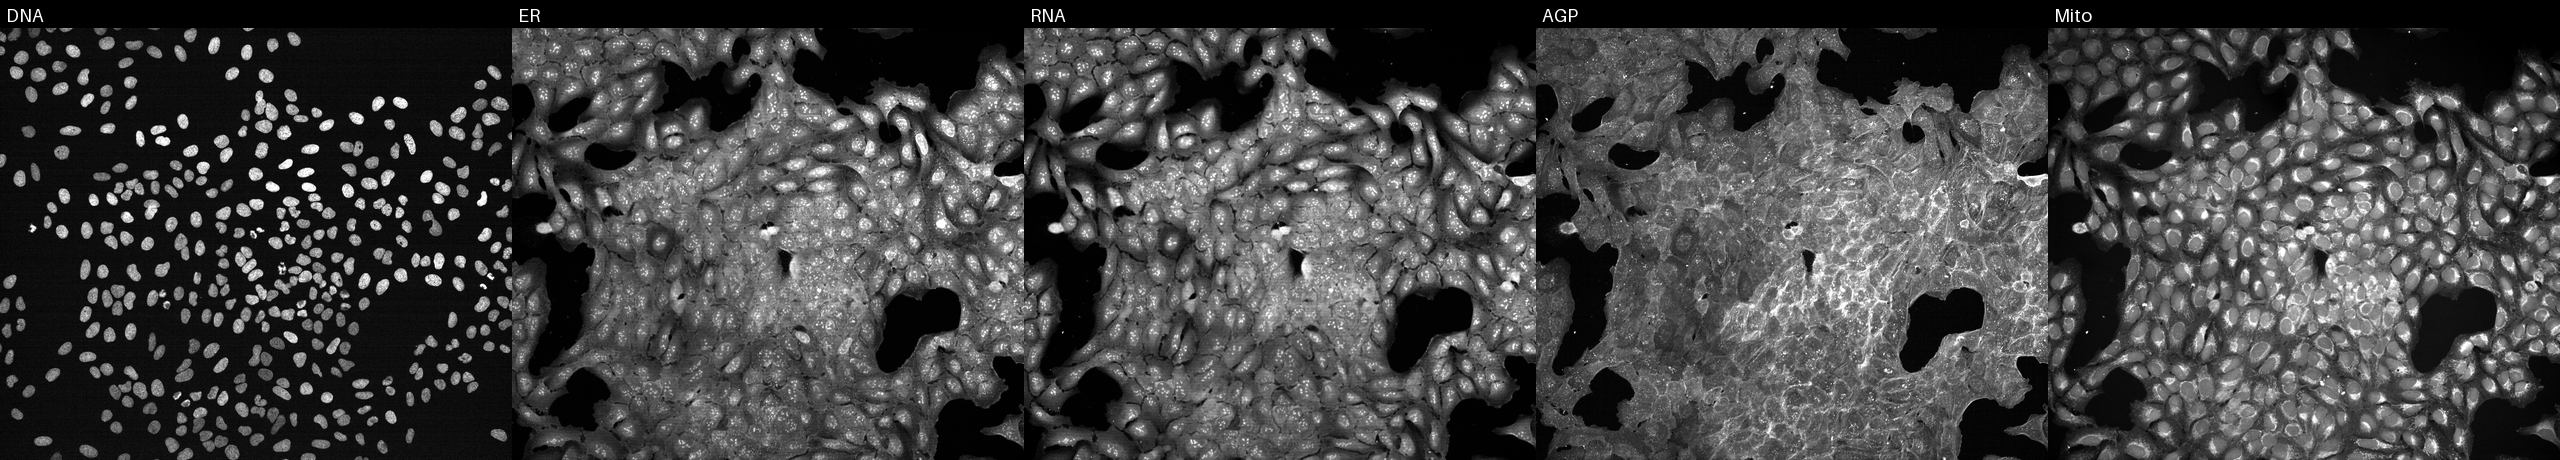
From left to right: Hoechst 33342, concanavalin A, SYTO 14, phalloidin and WGA, MitoTracker. U2OS osteosarcoma cells exposed to DMSO alone as a negative control (JUMP id JCP2022_033924). Cell Painting assay, JUMP-CP dataset.